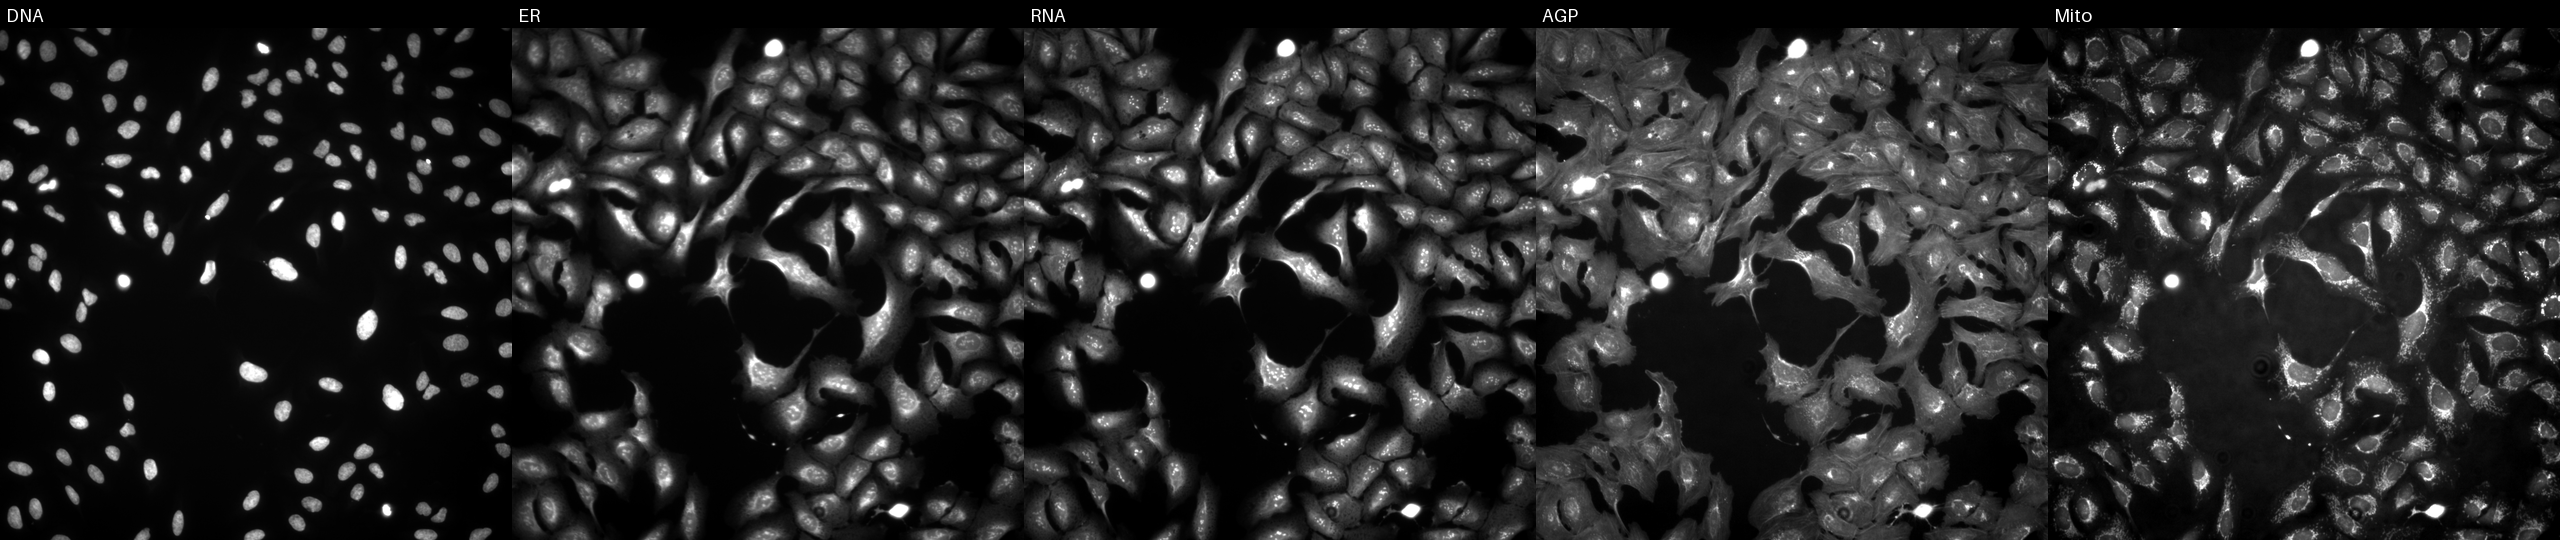
Five-channel Cell Painting image of U2OS cells transduced with an ORF construct for NRP2. Panels show, left to right, DNA (nuclei); ER (endoplasmic reticulum); RNA (nucleoli and cytoplasmic RNA); AGP (actin cytoskeleton, Golgi, and plasma membrane); Mito (mitochondria).